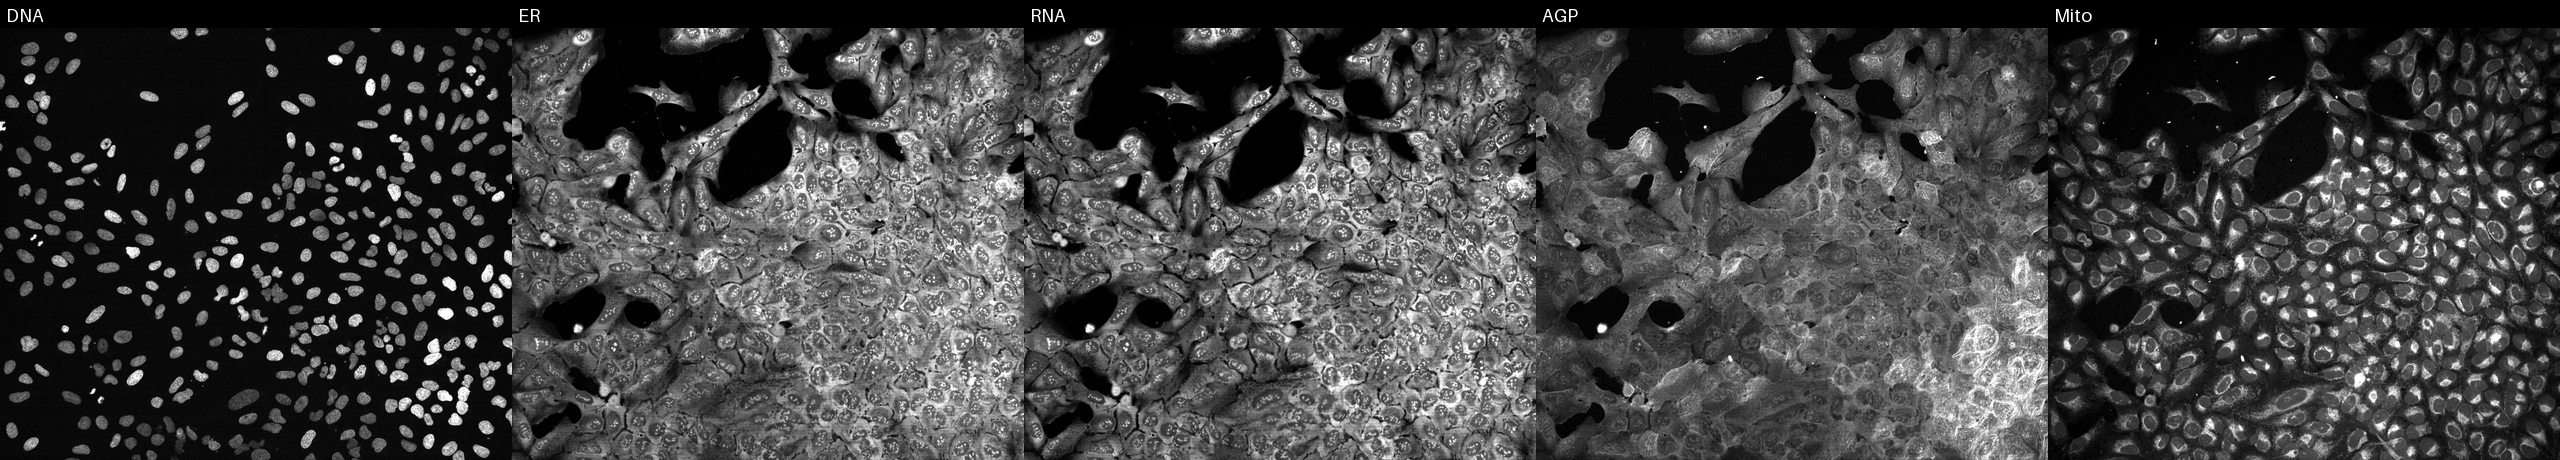
U2OS cells, Cell Painting assay, with ARSK knocked out by CRISPR (JUMP id JCP2022_800607). Channels (left→right): DNA, ER, RNA, AGP, and Mito. Each panel is percentile-stretched 16-bit fluorescence.